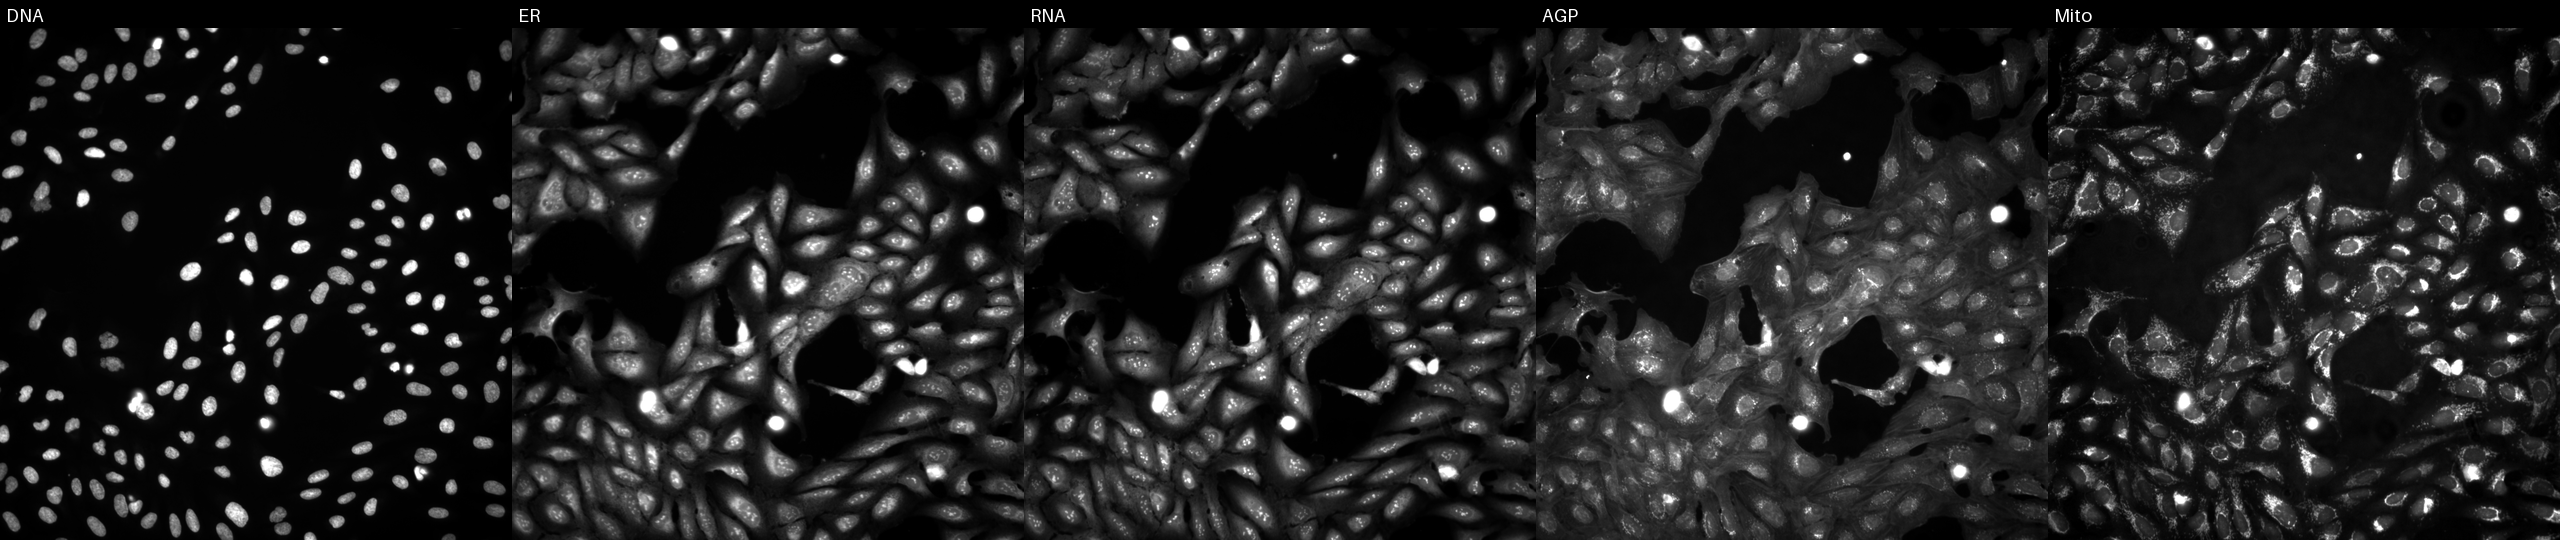
U2OS cells, Cell Painting assay, untreated (empty-well control) (JUMP id JCP2022_999999). Channels (left→right): Hoechst 33342, concanavalin A, SYTO 14, phalloidin and WGA, MitoTracker. Each panel is percentile-stretched 16-bit fluorescence.